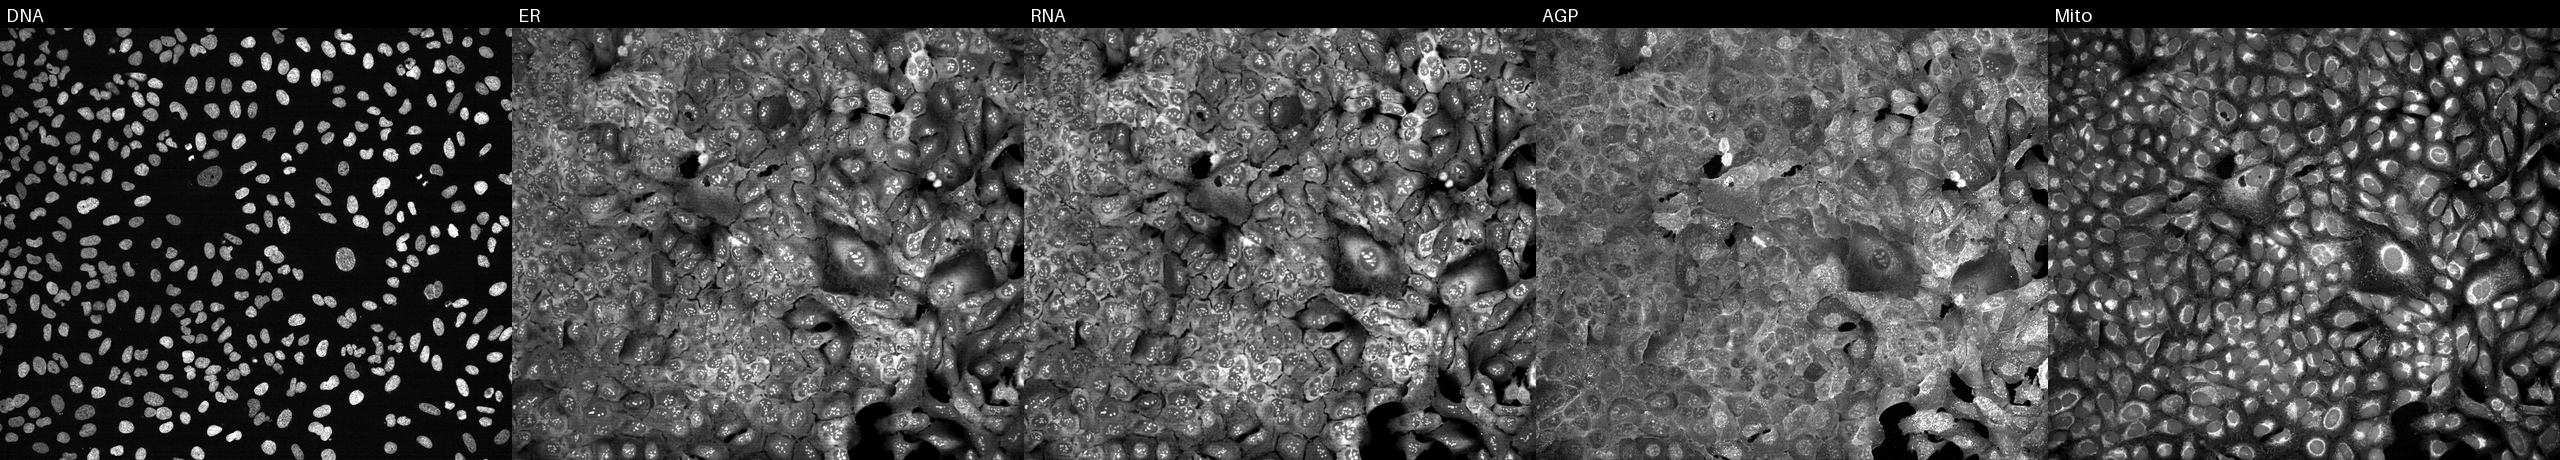
JUMP Cell Painting — CRISPR plate. U2OS cells following CRISPR knockout of CES2 (JUMP id JCP2022_801264). From left to right: Hoechst 33342, concanavalin A, SYTO 14, phalloidin and WGA, MitoTracker.